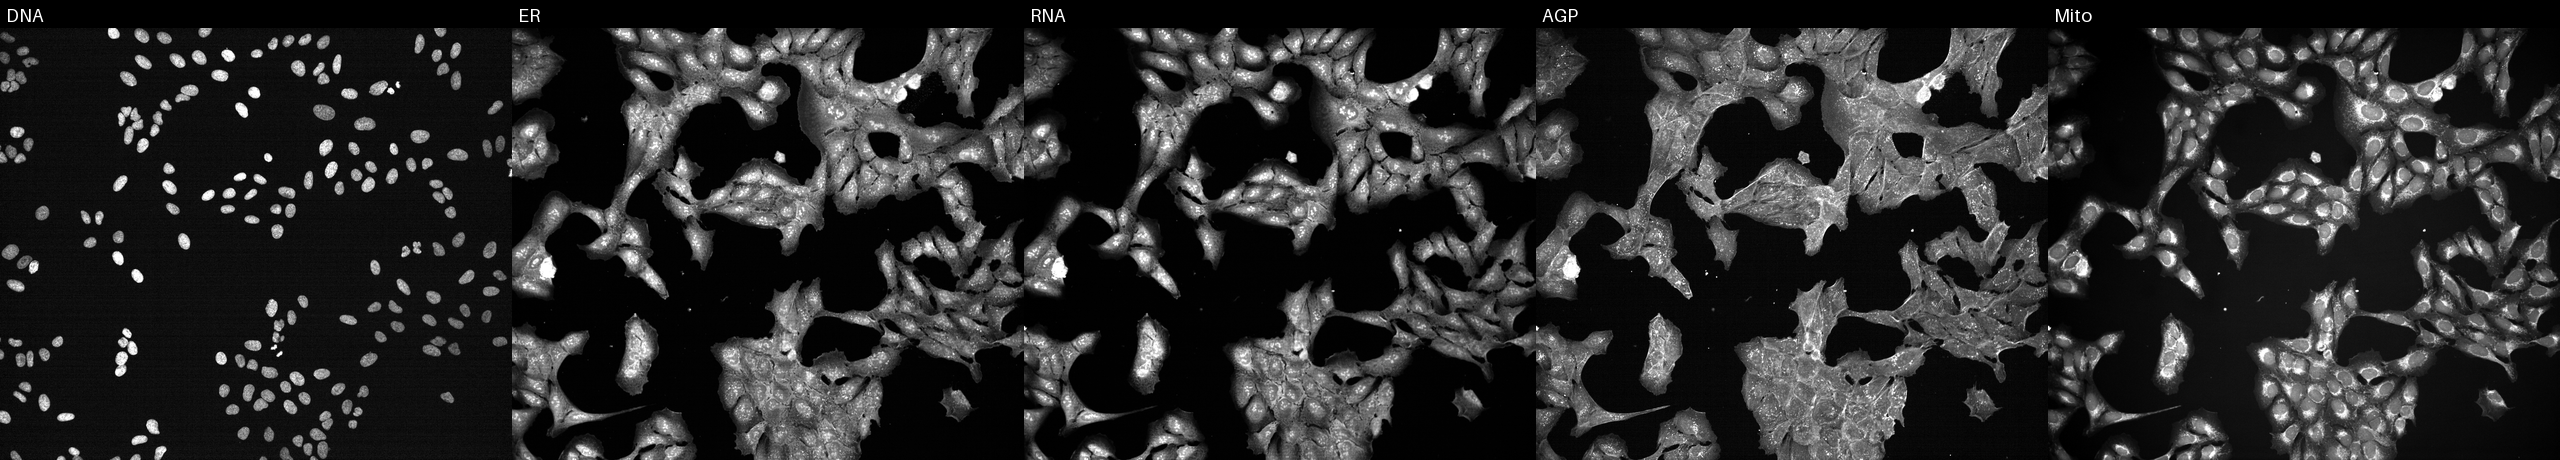
Panels show, left to right, DNA (nuclei); ER (endoplasmic reticulum); RNA (nucleoli and cytoplasmic RNA); AGP (actin cytoskeleton, Golgi, and plasma membrane); Mito (mitochondria). U2OS osteosarcoma cells perturbed with a small-molecule compound (InChIKey WXPNDRBBWZMPQG-UHFFFAOYSA-N) (JUMP id JCP2022_101857). Cell Painting assay, JUMP-CP dataset. Source 7, plate CP3-SC1-25, well F23.